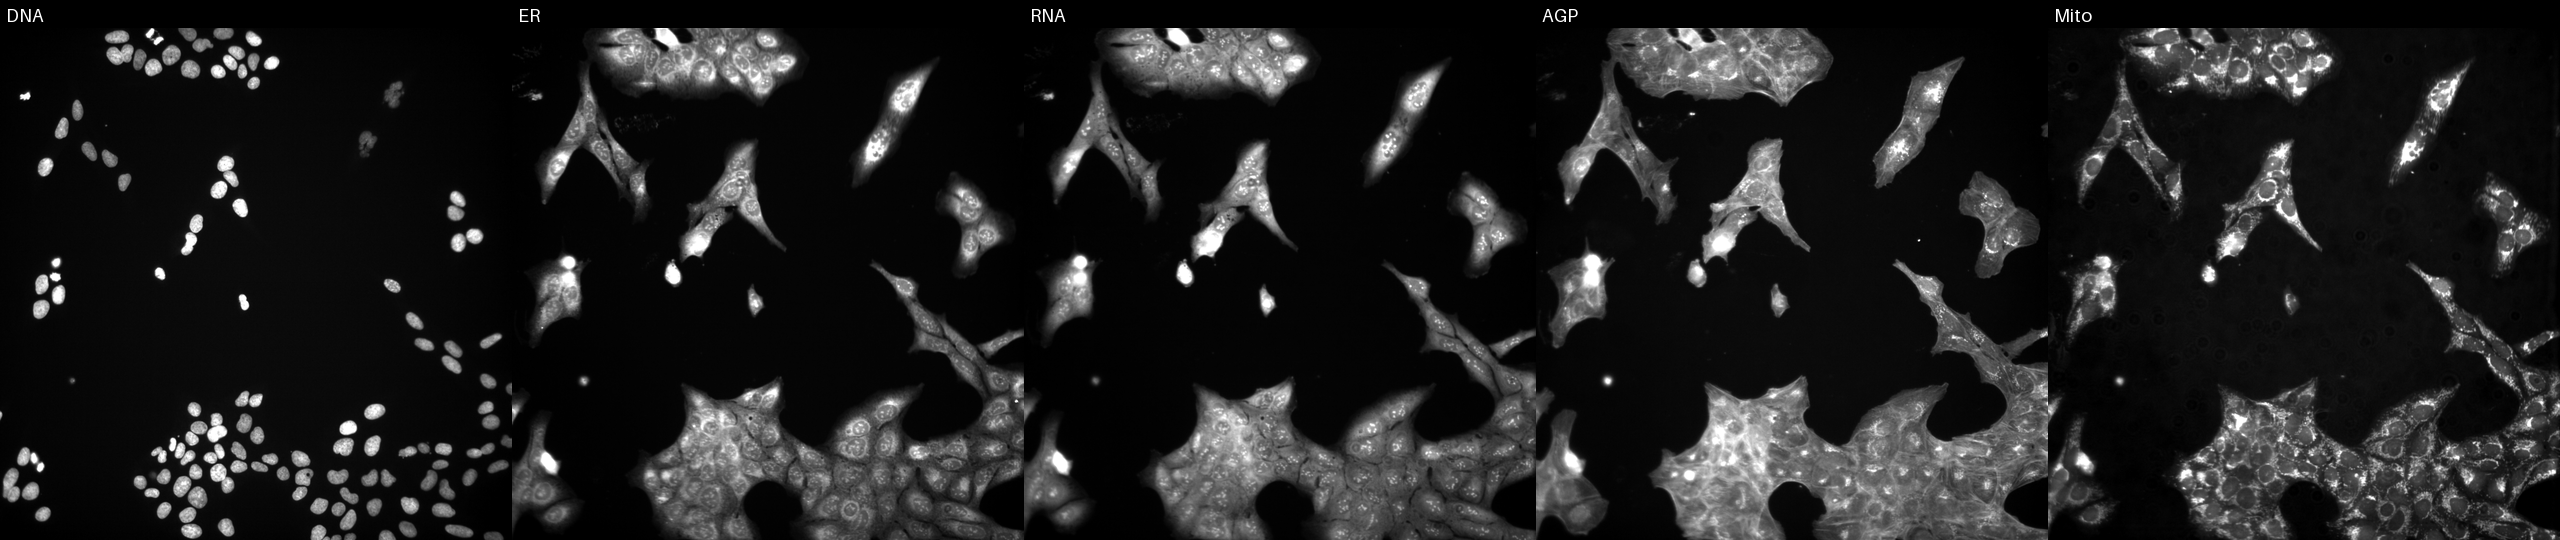
JUMP Cell Painting — COMPOUND plate. U2OS cells exposed to the positive-control compound LY2109761. Channels (left→right): DNA, ER, RNA, AGP, and Mito. Source 3, plate BR5867a3, well A24.